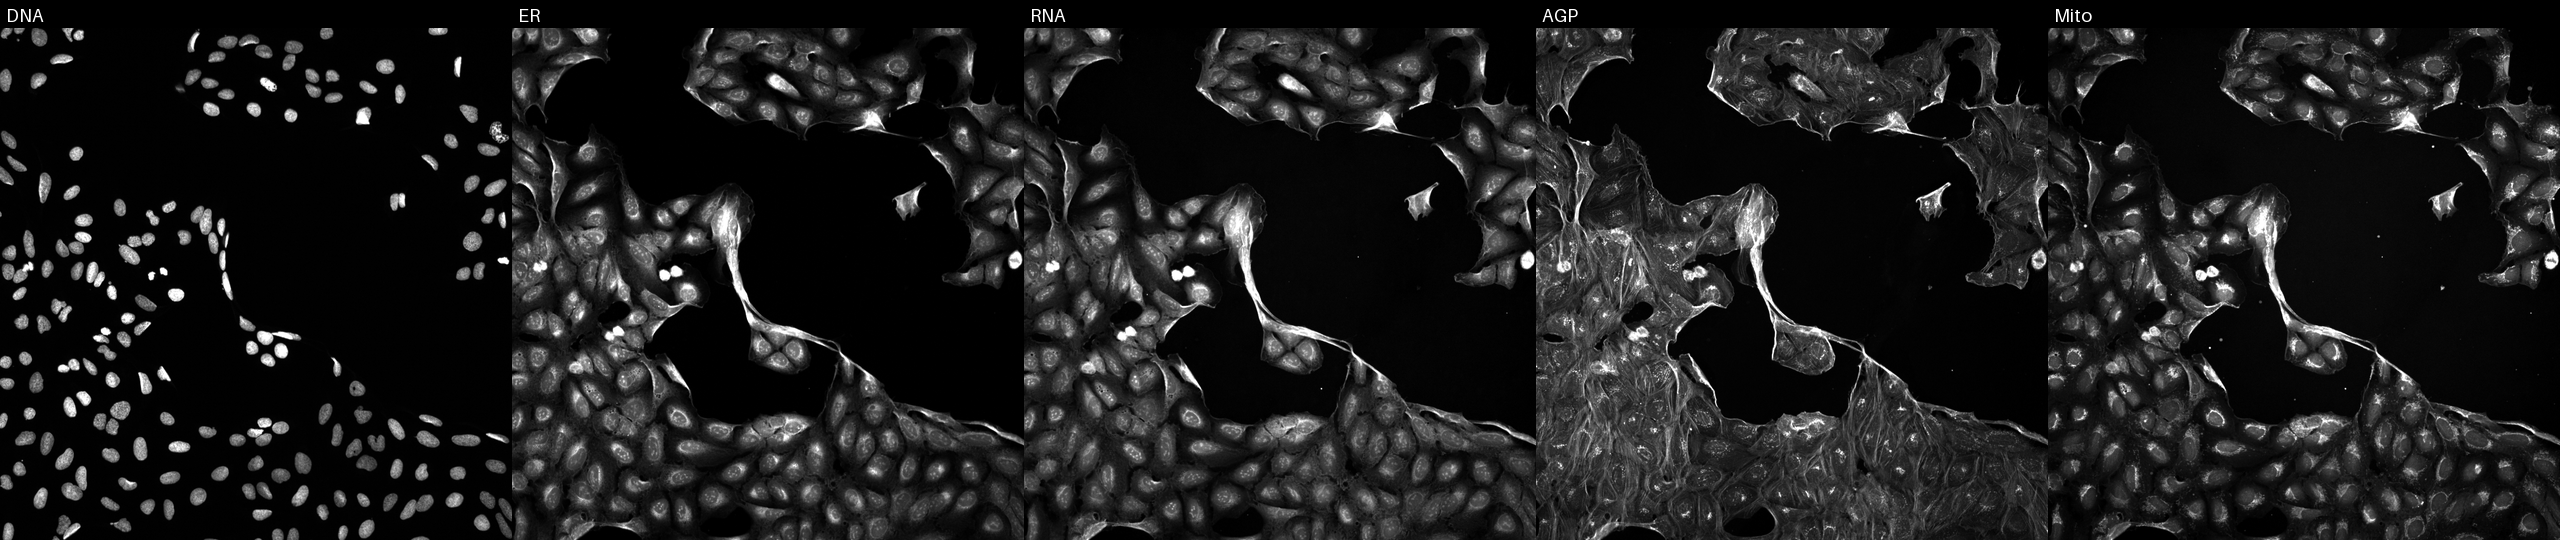
Five-channel Cell Painting image of U2OS cells treated with DMSO vehicle only (negative control) (JUMP id JCP2022_033924). Channels (left→right): DNA (nuclei); ER (endoplasmic reticulum); RNA (nucleoli and cytoplasmic RNA); AGP (actin cytoskeleton, Golgi, and plasma membrane); Mito (mitochondria). Source 5, plate ACPJUM032, well G03.